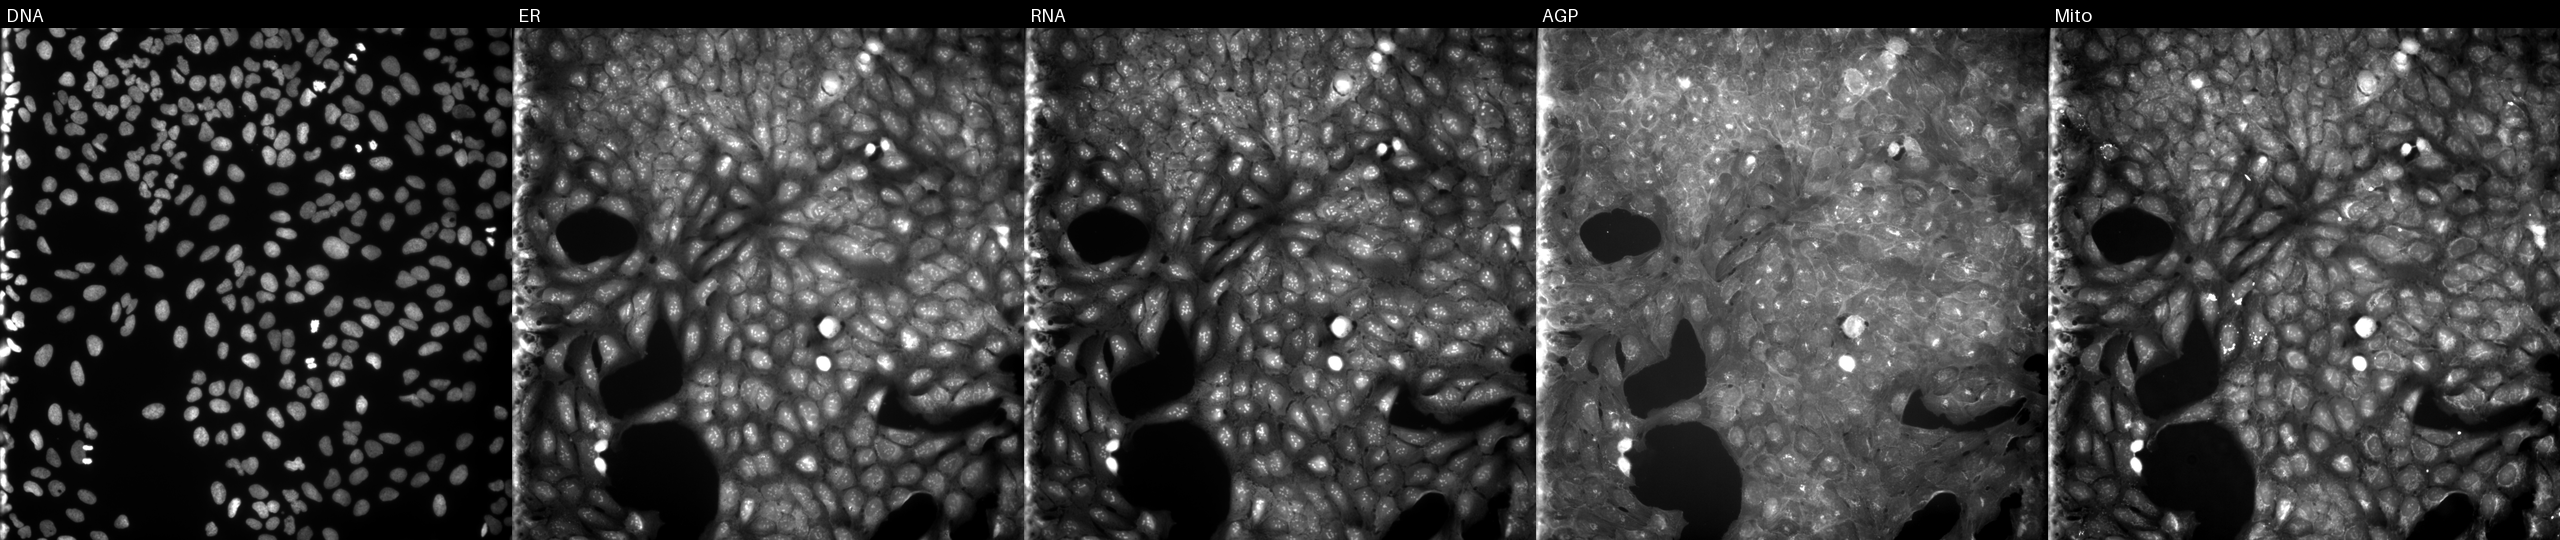
U2OS cells, Cell Painting assay, perturbed with a small-molecule compound (InChIKey ALMHXOQIZHDANH-UHFFFAOYSA-N) [SMILES: CCCCOc1ccc(S(=O)(=O)N2CCCCC2)cc1] (JUMP id JCP2022_002197). Panels show, left to right, DNA (nuclei); ER (endoplasmic reticulum); RNA (nucleoli and cytoplasmic RNA); AGP (actin cytoskeleton, Golgi, and plasma membrane); Mito (mitochondria). Each panel is percentile-stretched 16-bit fluorescence.